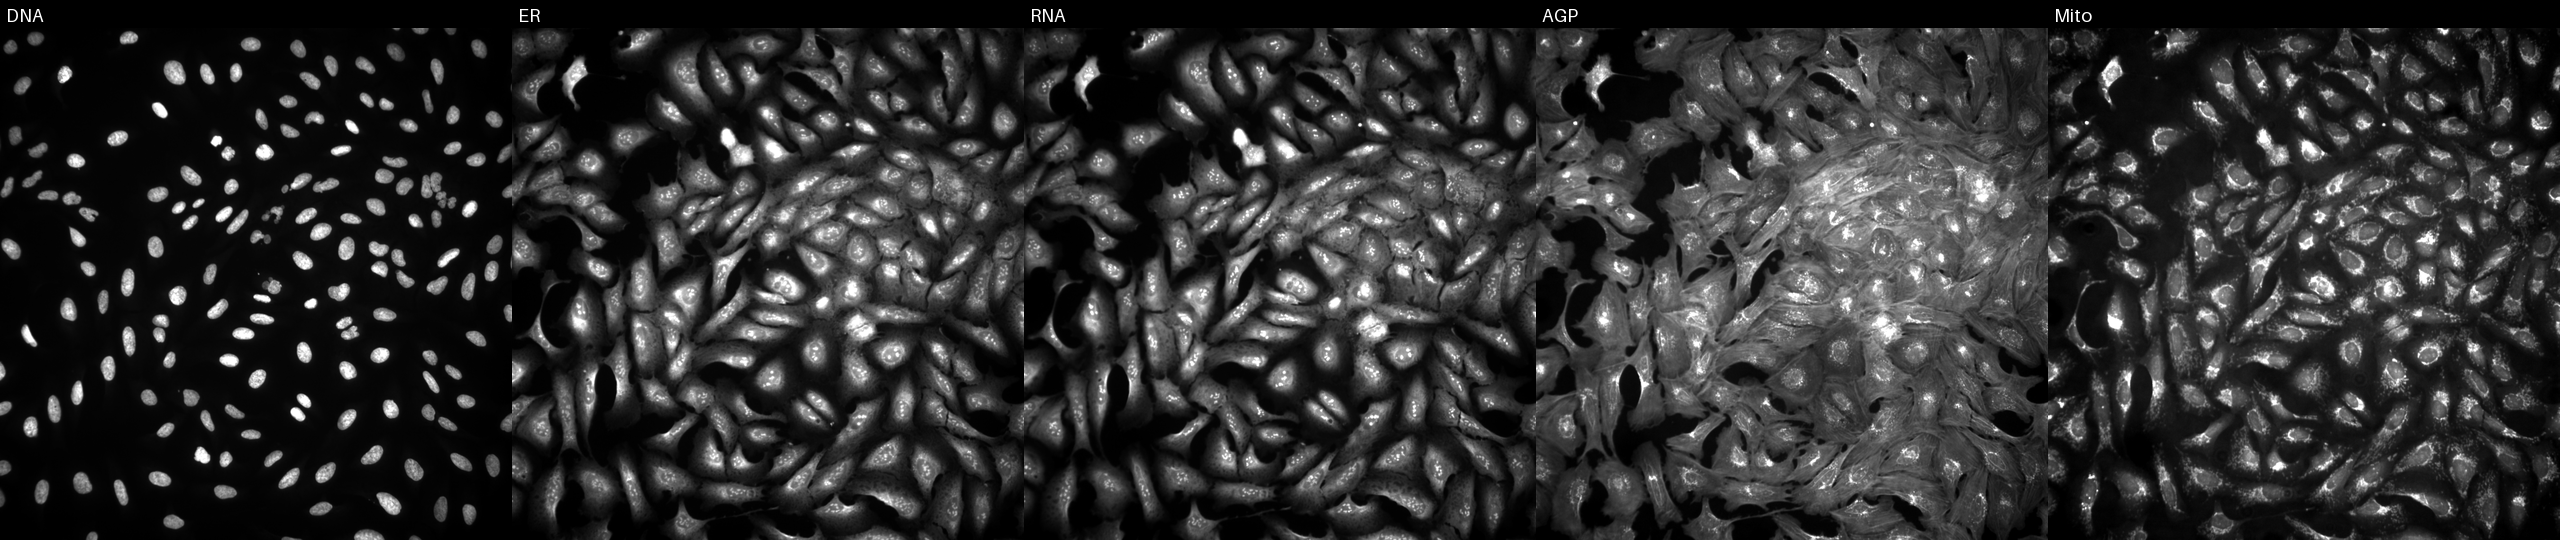
Channels (left→right): Hoechst 33342, concanavalin A, SYTO 14, phalloidin and WGA, MitoTracker. U2OS osteosarcoma cells with SELENOH overexpressed (ORF) (JUMP id JCP2022_904990). Cell Painting assay, JUMP-CP dataset.